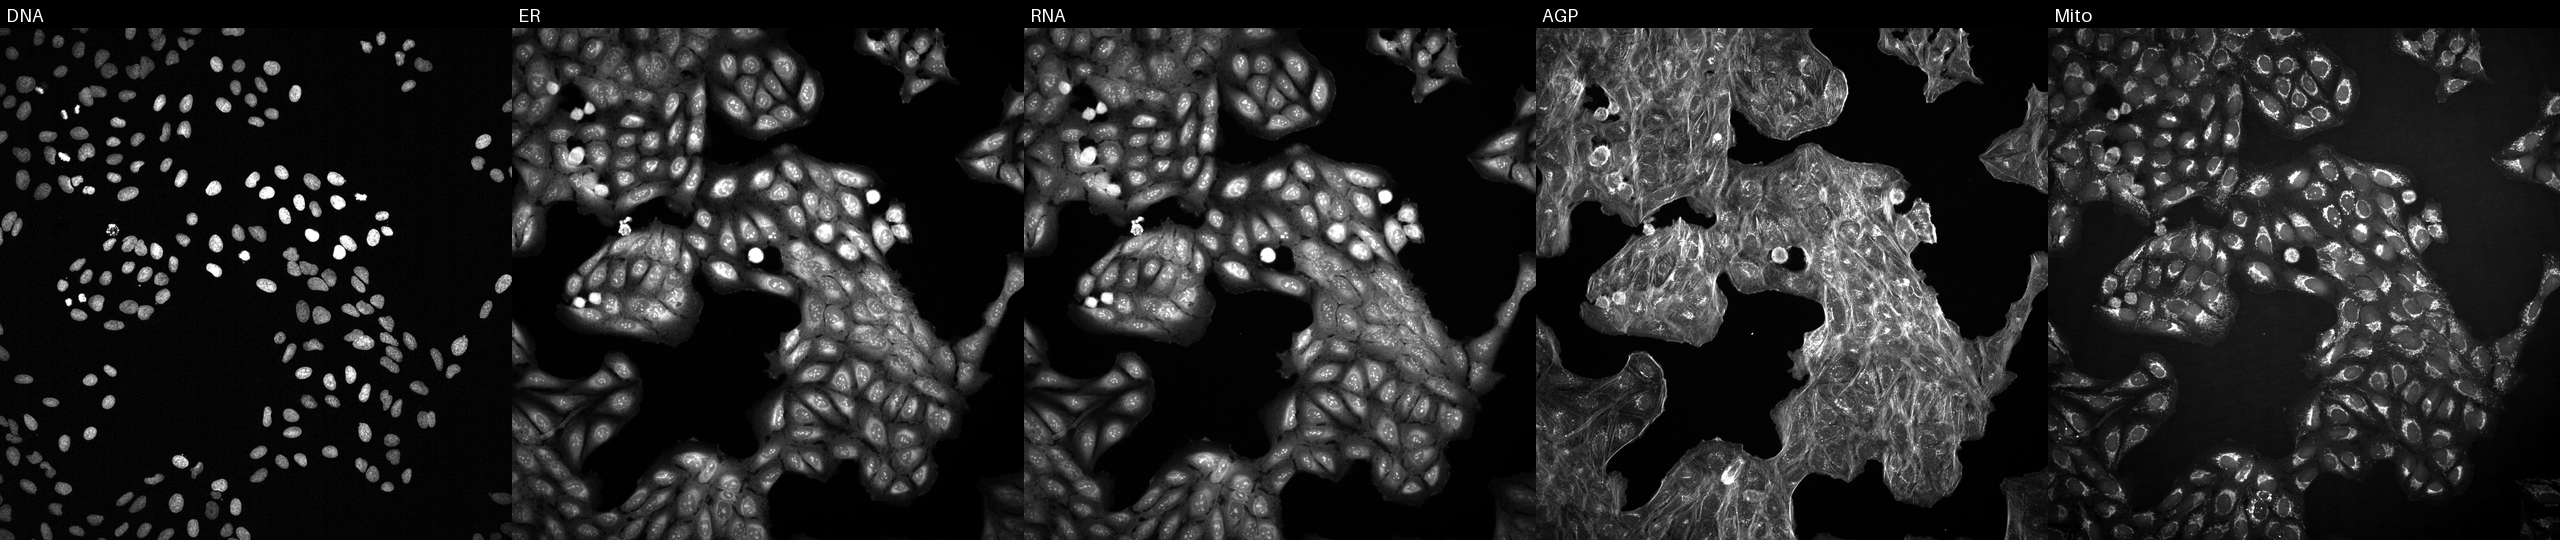
JUMP Cell Painting — TARGET2 plate. U2OS cells treated with DMSO vehicle only (negative control). The five panels, left to right, show DNA (nuclei); ER (endoplasmic reticulum); RNA (nucleoli and cytoplasmic RNA); AGP (actin cytoskeleton, Golgi, and plasma membrane); Mito (mitochondria).